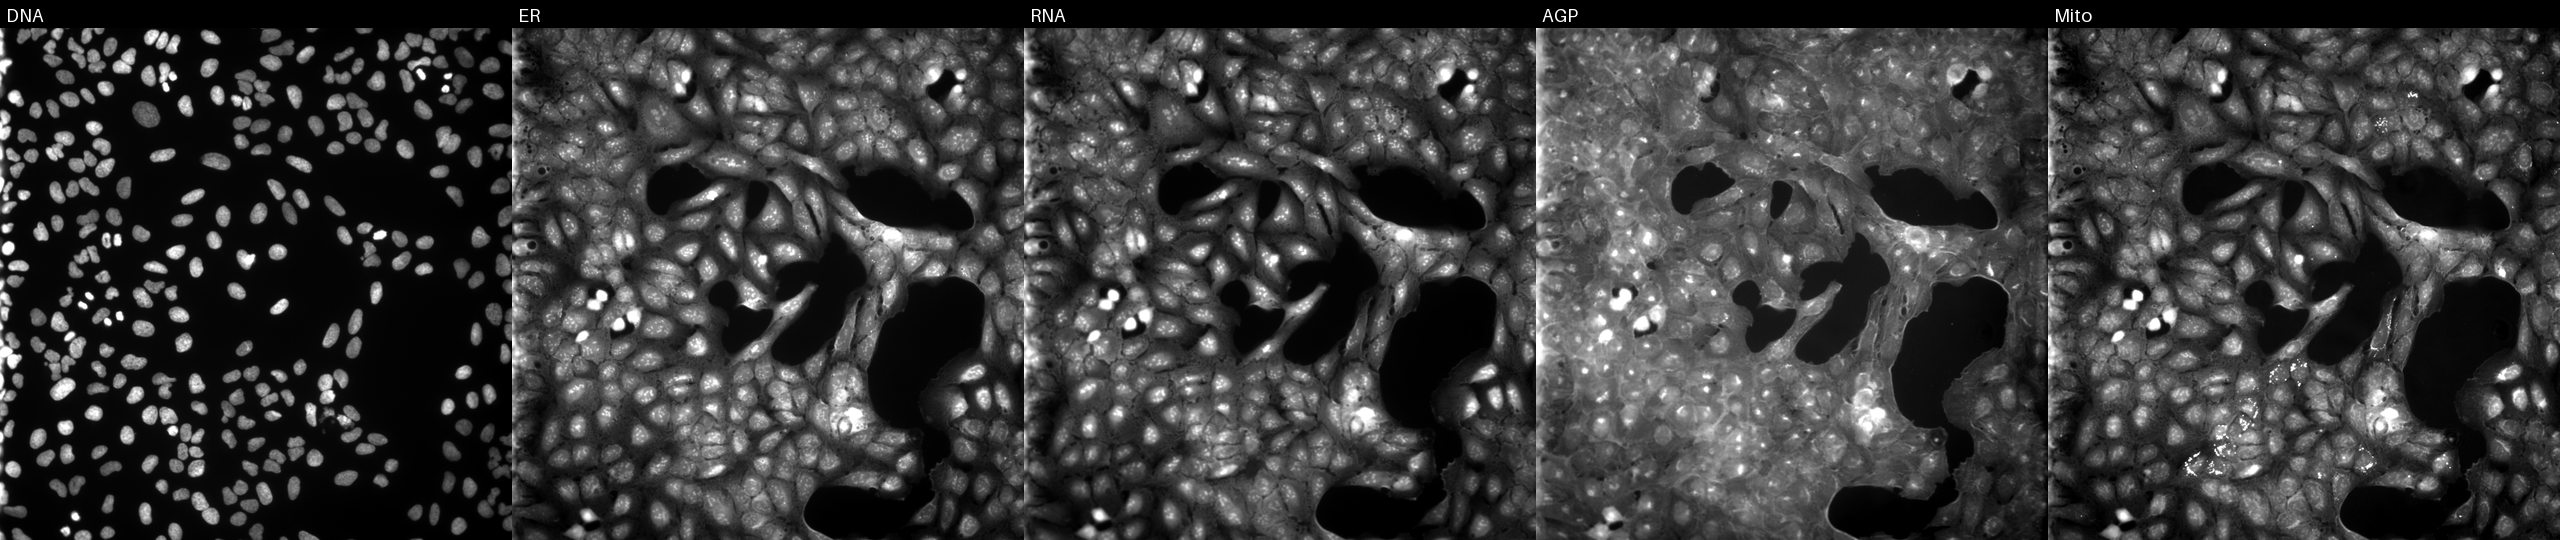
High-content fluorescence microscopy (Cell Painting). Cell line: U2OS. Perturbation: exposed to a small-molecule compound (InChIKey QARULBNZWNDVPO-UHFFFAOYSA-N). Channels (left→right): Hoechst 33342, concanavalin A, SYTO 14, phalloidin and WGA, MitoTracker.